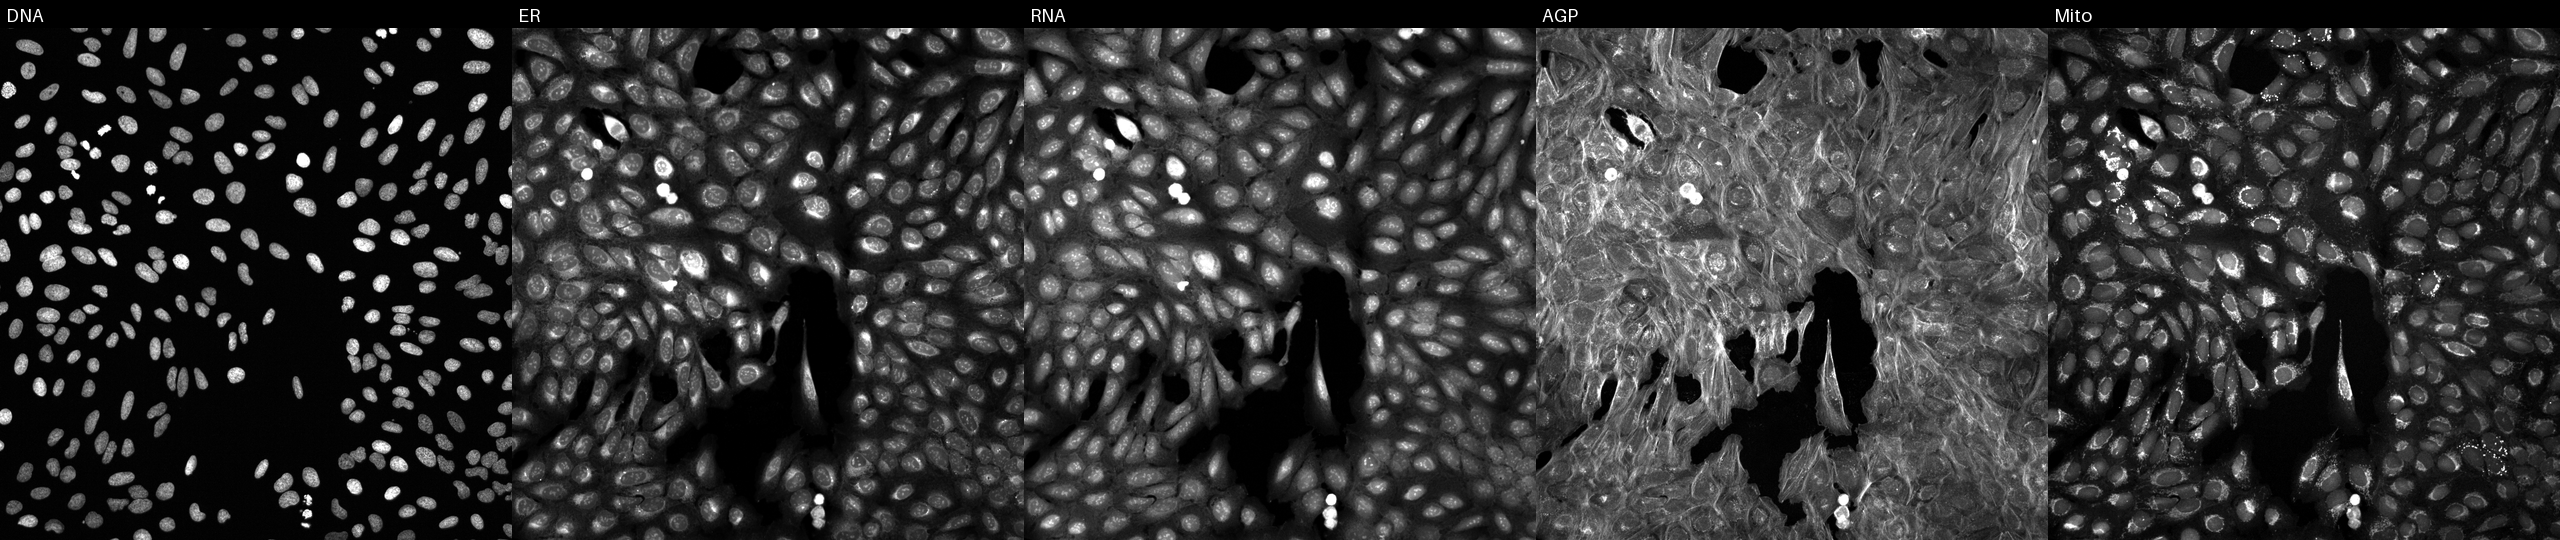
This image strip shows the five Cell Painting channels for a single field of U2OS cells treated with DMSO vehicle only (negative control) (JUMP id JCP2022_033924). Channels (left→right): Hoechst 33342, concanavalin A, SYTO 14, phalloidin and WGA, MitoTracker. Source 6, plate 110000294901, well F21.